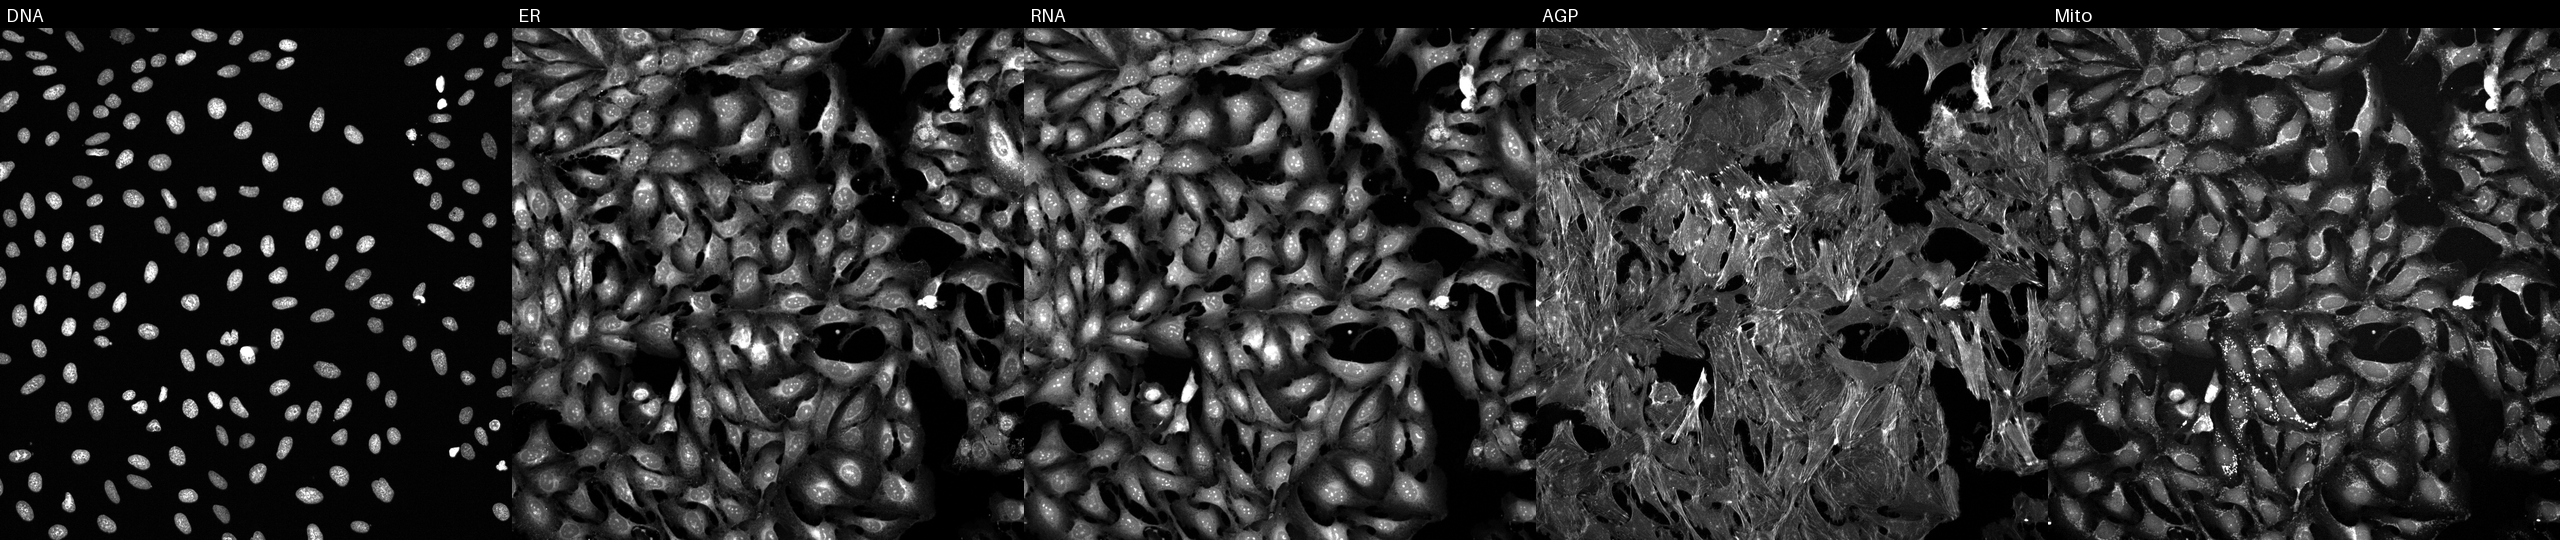
U2OS cells, Cell Painting assay, exposed to the positive-control compound FK-866. Panels show, left to right, DNA (nuclei); ER (endoplasmic reticulum); RNA (nucleoli and cytoplasmic RNA); AGP (actin cytoskeleton, Golgi, and plasma membrane); Mito (mitochondria). Each panel is percentile-stretched 16-bit fluorescence.